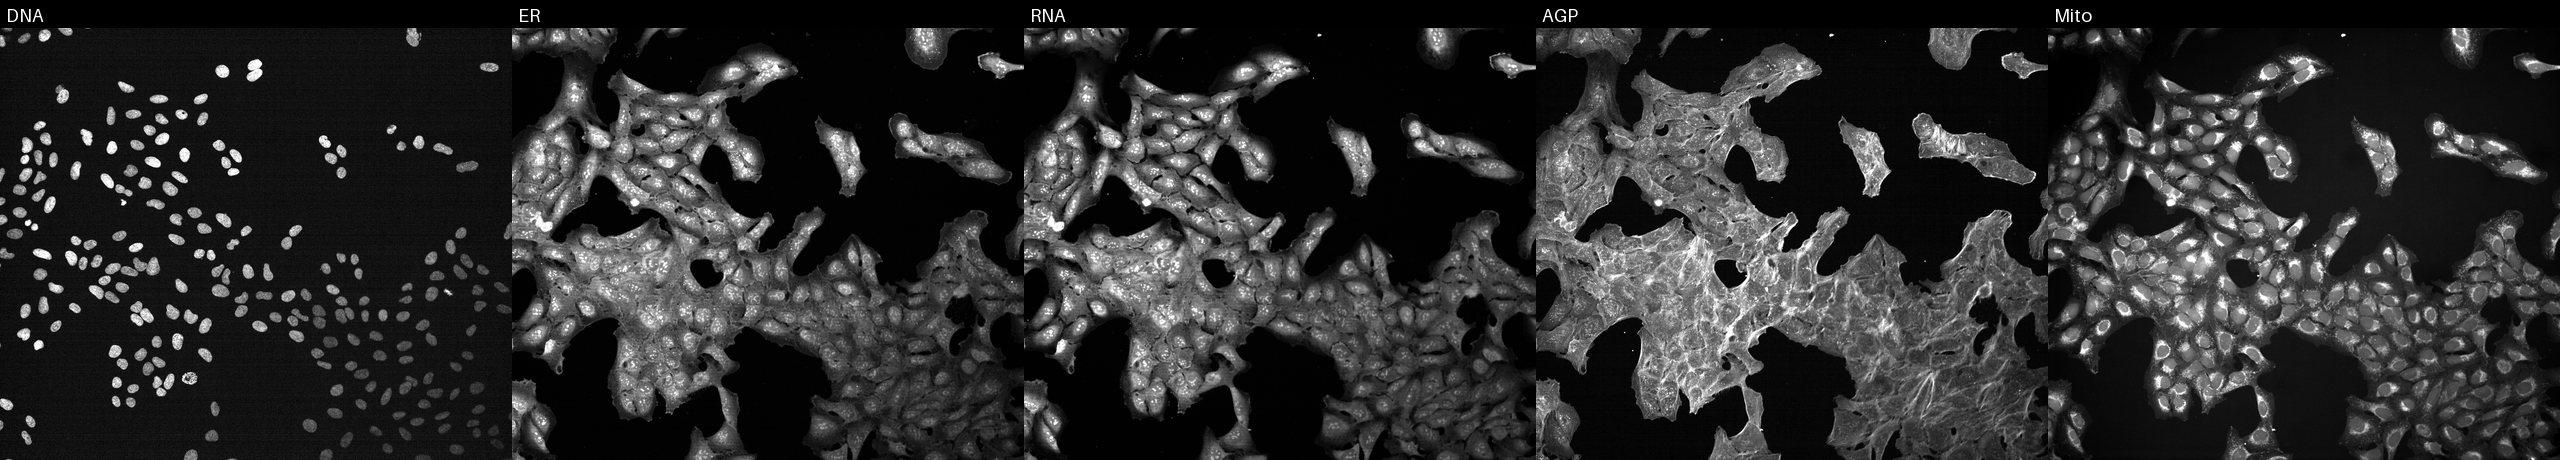
High-content fluorescence microscopy (Cell Painting). Cell line: U2OS. Perturbation: perturbed with a small-molecule compound. Panels show, left to right, DNA (nuclei); ER (endoplasmic reticulum); RNA (nucleoli and cytoplasmic RNA); AGP (actin cytoskeleton, Golgi, and plasma membrane); Mito (mitochondria). Source 7, plate CP3-SC1-25, well M19.